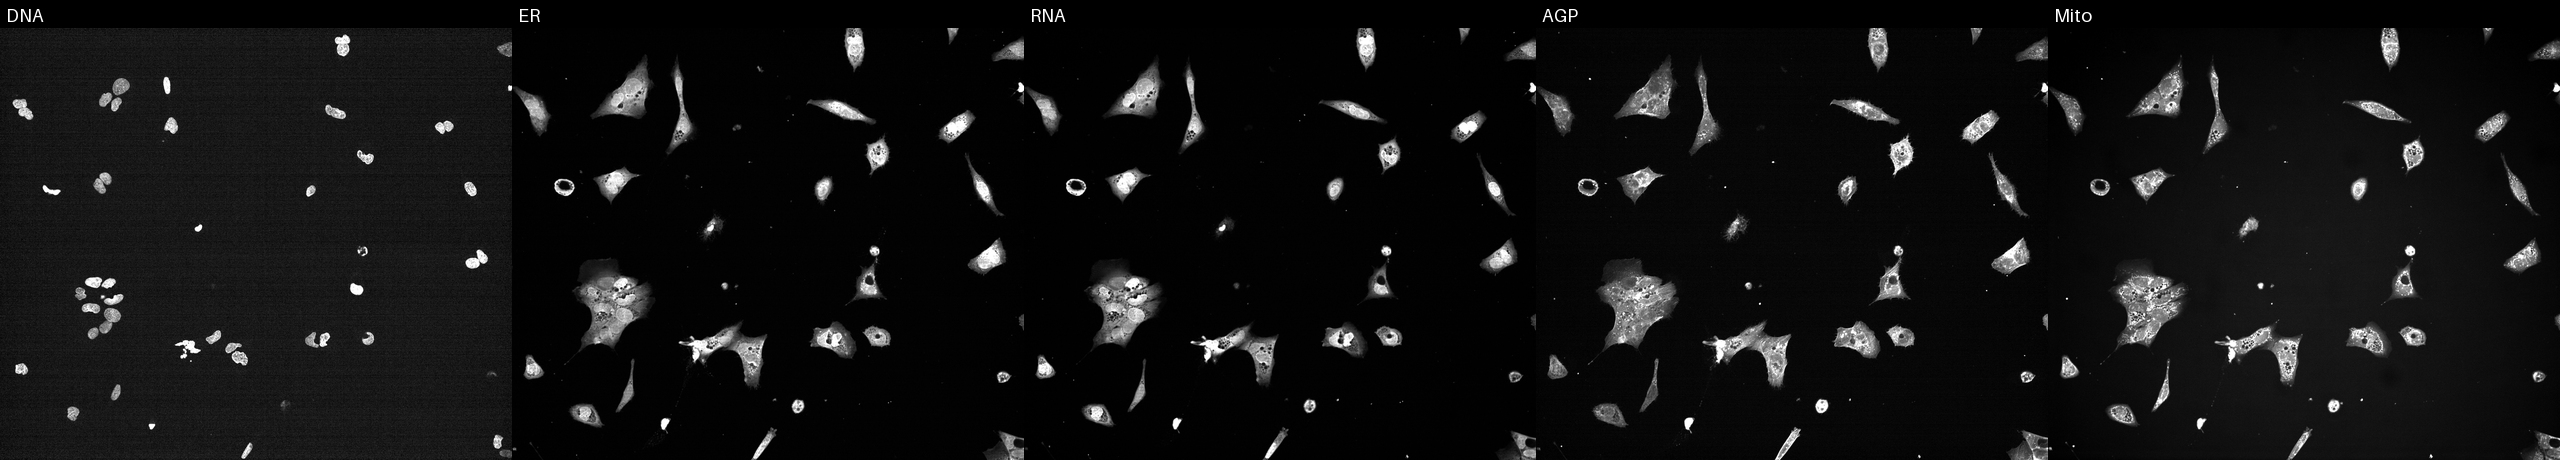
High-content fluorescence microscopy (Cell Painting). Cell line: U2OS. Perturbation: exposed to a small-molecule compound (InChIKey XLSYZSRXVVCHLS-UHFFFAOYSA-N) [SMILES: COCCN1CCN(Cc2ccc(-c3[nH]nc4c3C(=O)c3c(NC(=O)NN5CCOCC5)cccc3-4)cc2)CC1]. From left to right: DNA, ER, RNA, AGP, and Mito. Source 7, plate CP3-SC1-25, well H11.